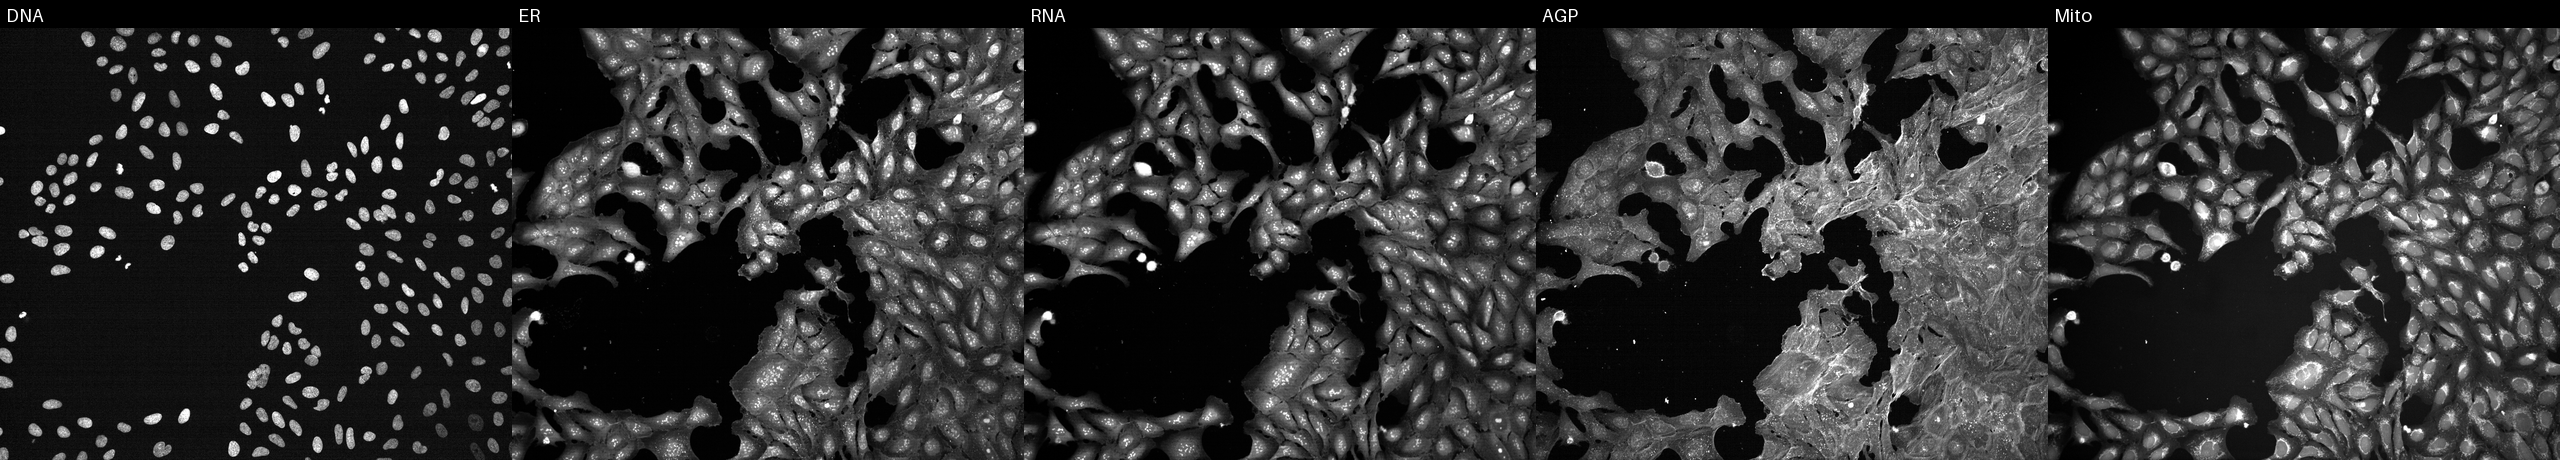
This image strip shows the five Cell Painting channels for a single field of U2OS cells exposed to DMSO alone as a negative control (JUMP id JCP2022_033924). The five panels, left to right, show Hoechst 33342, concanavalin A, SYTO 14, phalloidin and WGA, MitoTracker. Source 7, plate CP2-SC1-25, well L23.